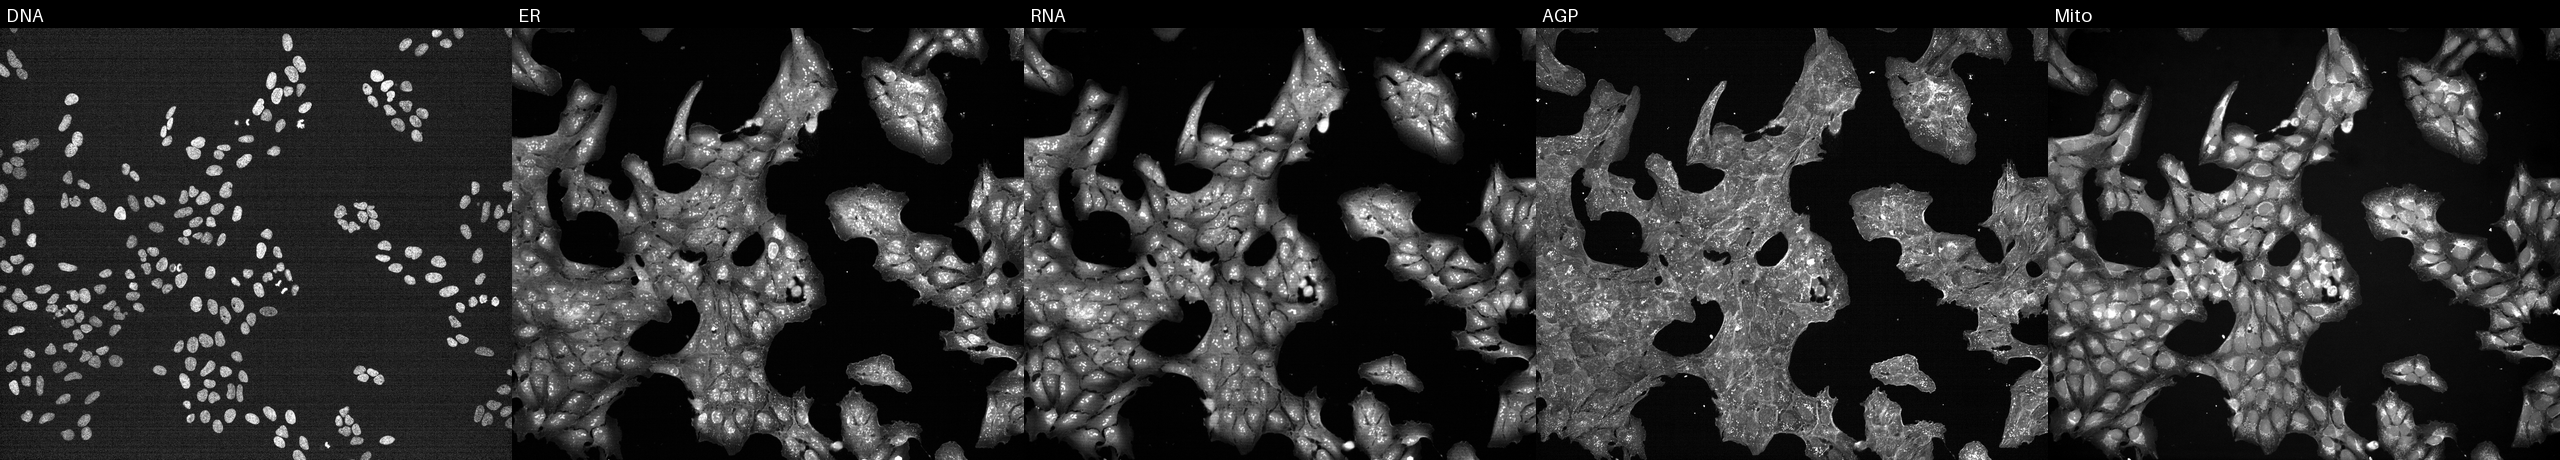
From left to right: Hoechst 33342, concanavalin A, SYTO 14, phalloidin and WGA, MitoTracker. U2OS osteosarcoma cells treated with a small-molecule compound (InChIKey QHKYPYXTTXKZST-UHFFFAOYSA-N). Cell Painting assay, JUMP-CP dataset.